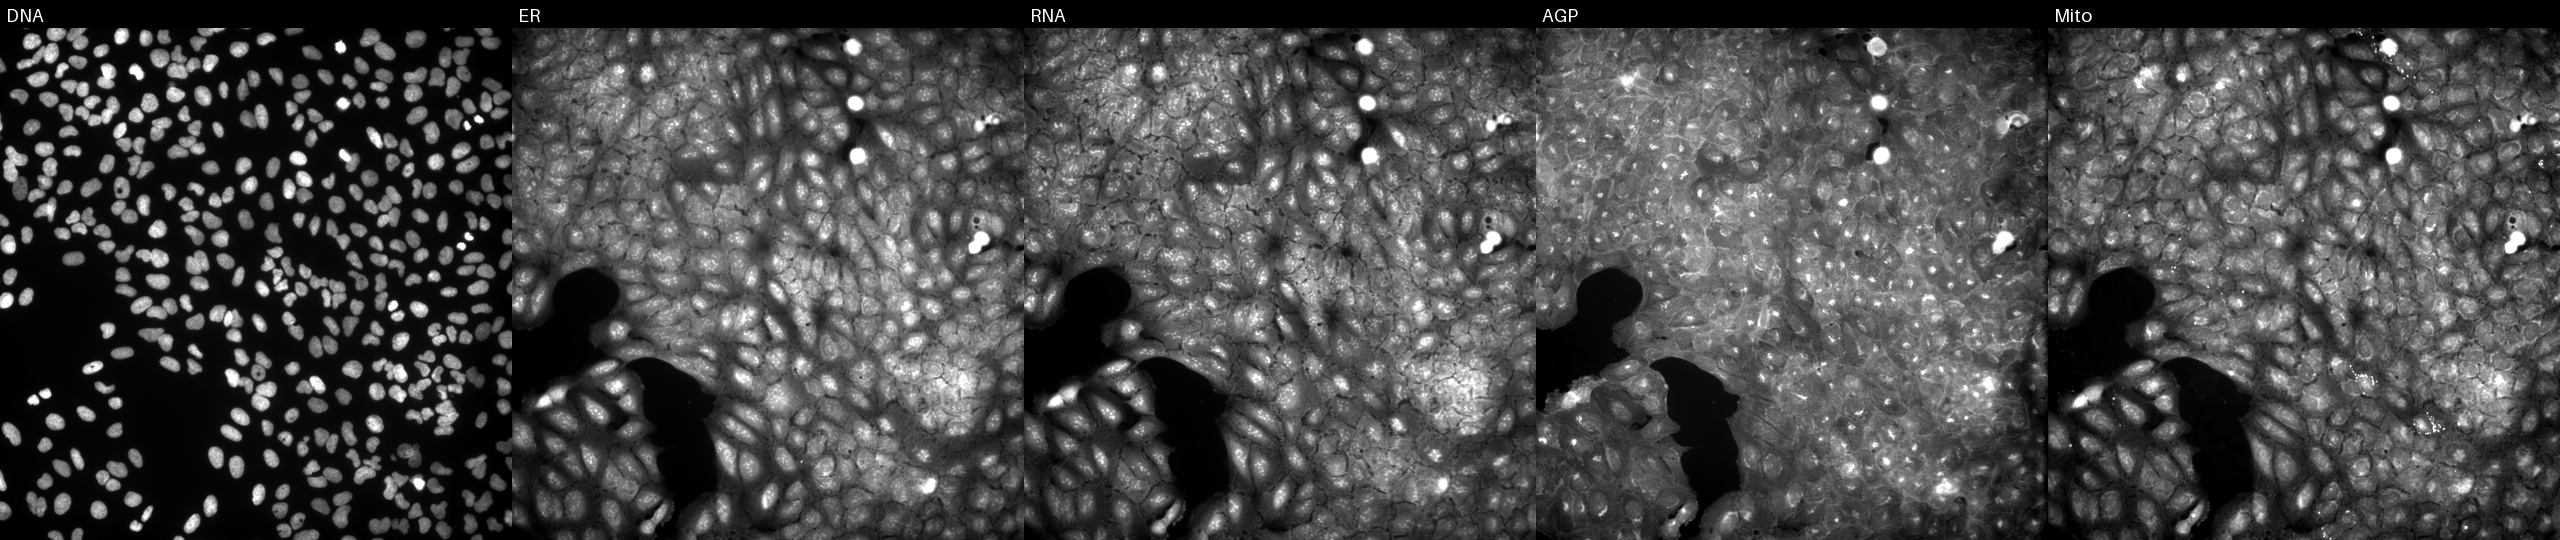
High-content fluorescence microscopy (Cell Painting). Cell line: U2OS. Perturbation: treated with a small-molecule compound (InChIKey CYONGLVNBSZCQH-UHFFFAOYSA-N) (JUMP id JCP2022_014284). The five panels, left to right, show DNA, ER, RNA, AGP, and Mito. Source 9, plate GR00003381, well M31.